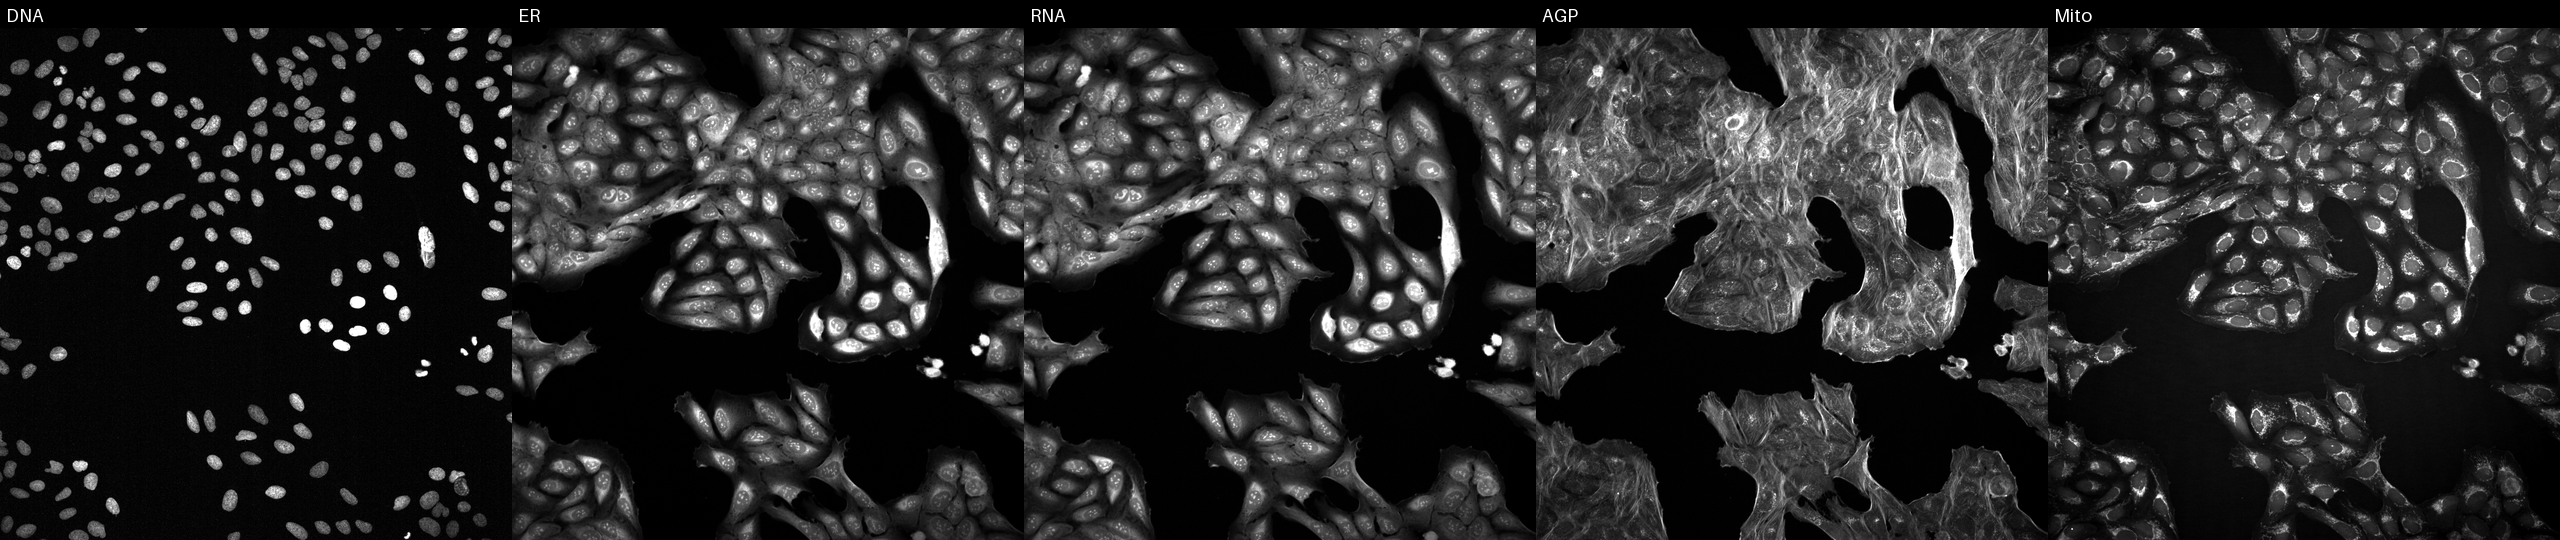
Channels (left→right): DNA, ER, RNA, AGP, and Mito. U2OS osteosarcoma cells with an unidentified perturbation (not annotated in JUMP metadata). Cell Painting assay, JUMP-CP dataset.